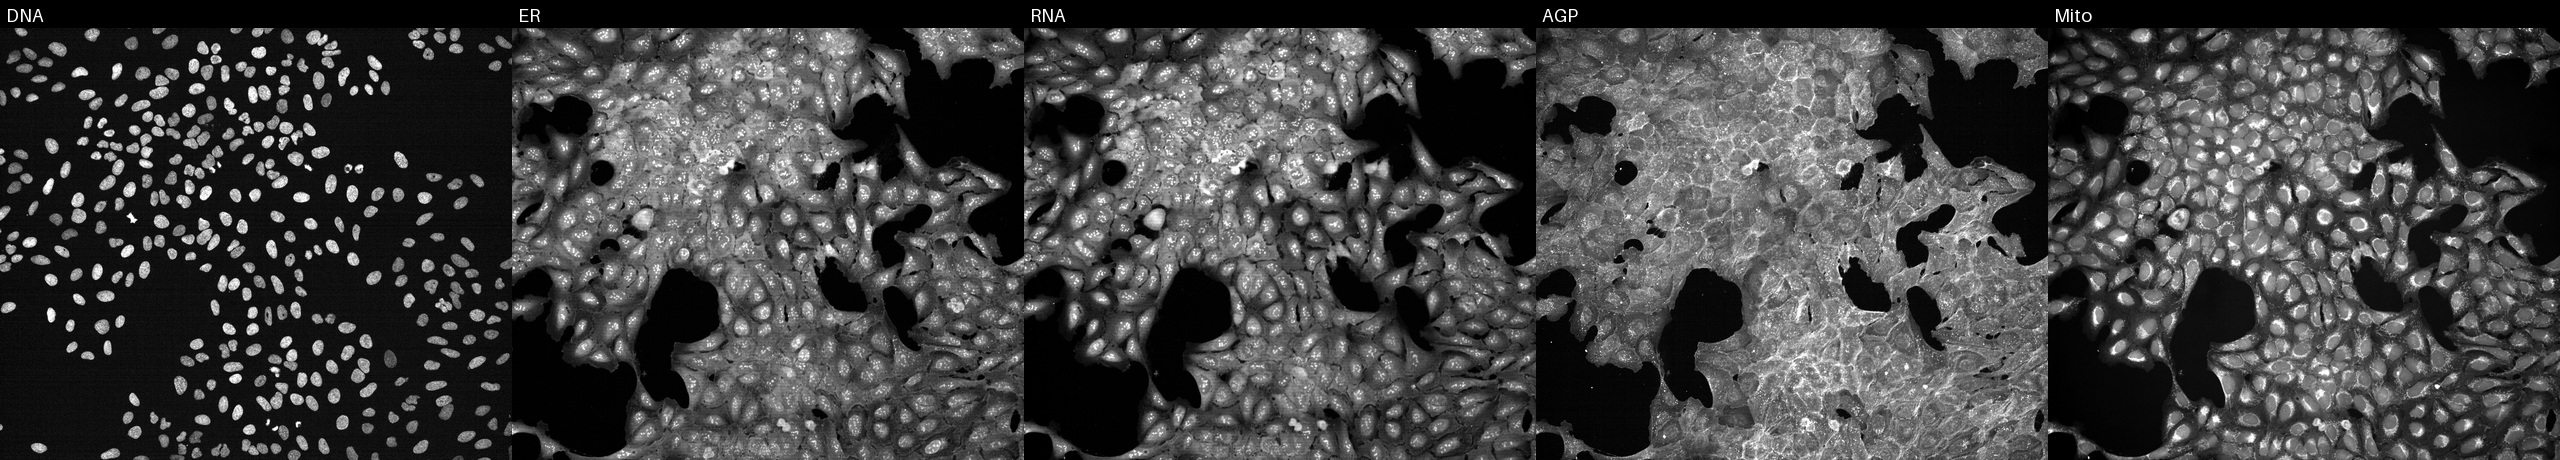
High-content fluorescence microscopy (Cell Painting). Cell line: U2OS. Perturbation: treated with DMSO vehicle only (negative control) (JUMP id JCP2022_033924). From left to right: Hoechst 33342, concanavalin A, SYTO 14, phalloidin and WGA, MitoTracker.